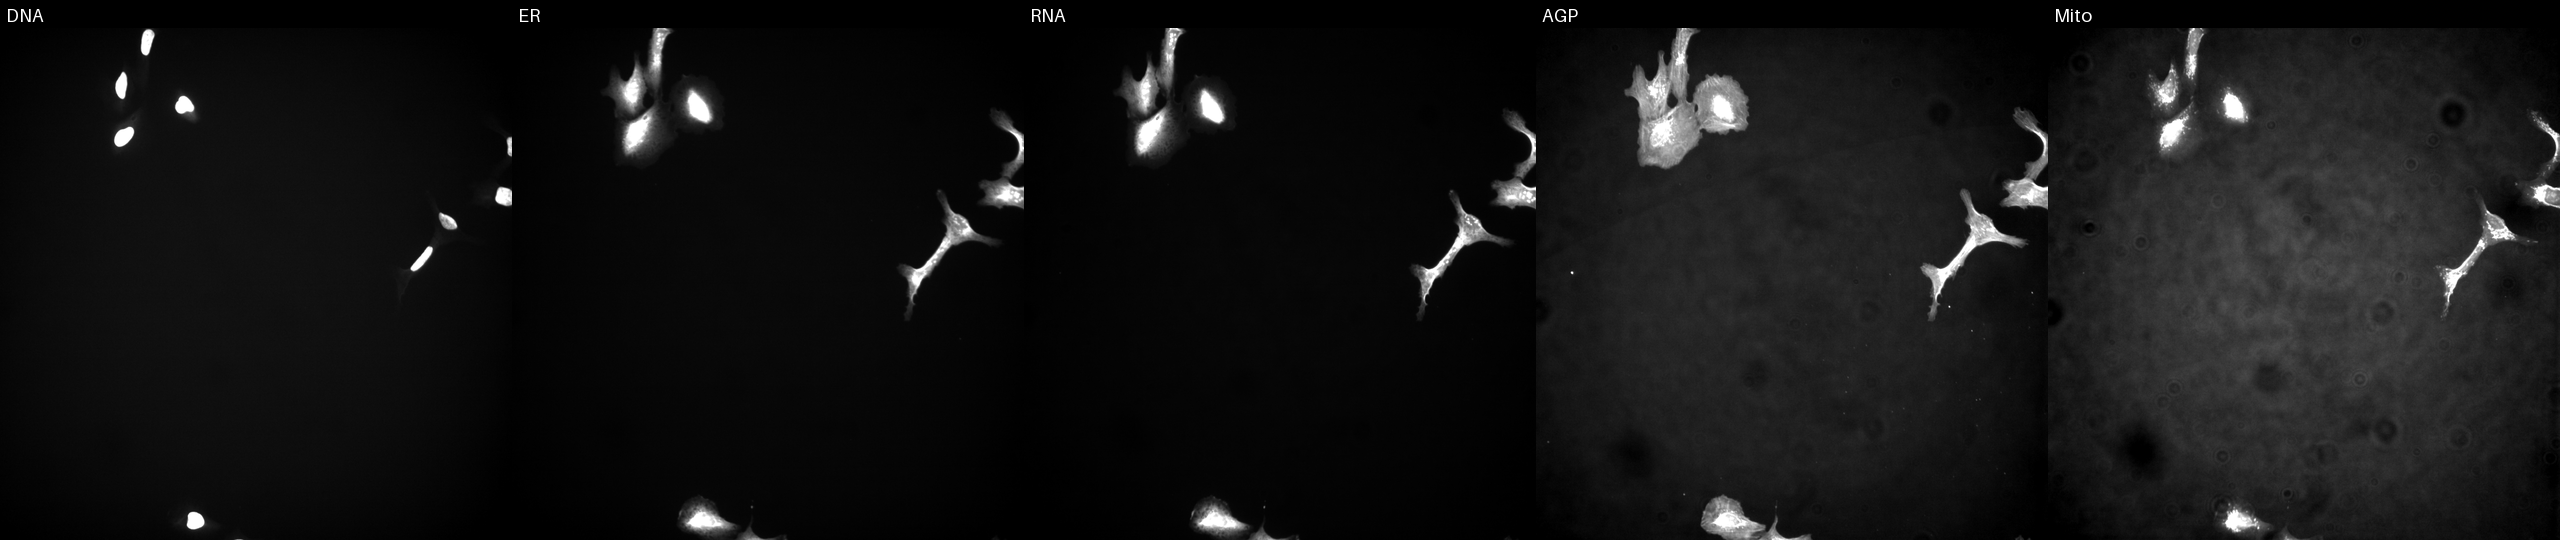
The five panels, left to right, show DNA, ER, RNA, AGP, and Mito. U2OS osteosarcoma cells overexpressing ATP6V0E1 via ORF transduction (JUMP id JCP2022_901924). Cell Painting assay, JUMP-CP dataset. Source 4, plate BR00124784, well J15.